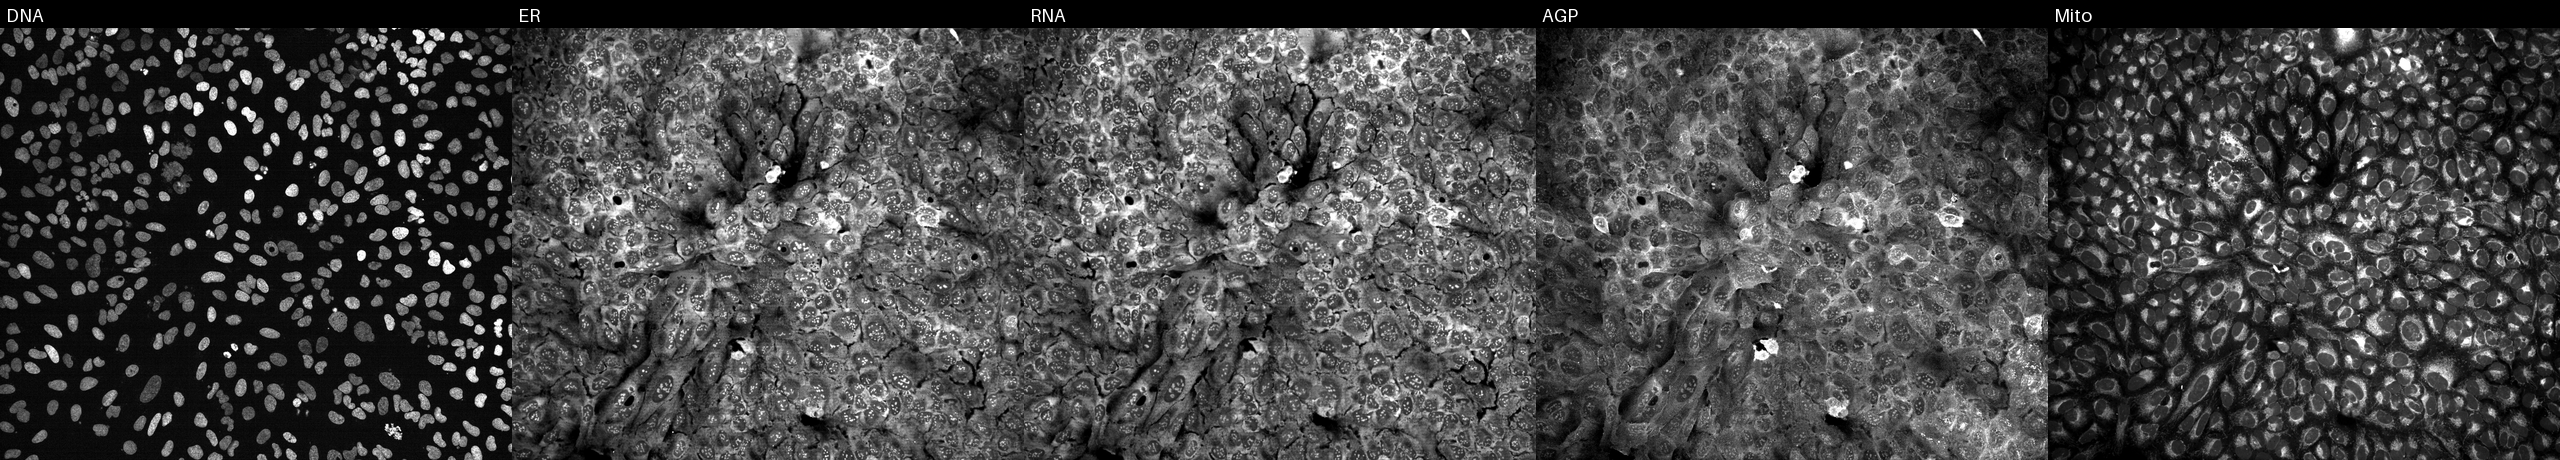
Five-channel Cell Painting image of U2OS cells CRISPR-edited to disrupt MRM1. Panels show, left to right, DNA (nuclei); ER (endoplasmic reticulum); RNA (nucleoli and cytoplasmic RNA); AGP (actin cytoskeleton, Golgi, and plasma membrane); Mito (mitochondria).